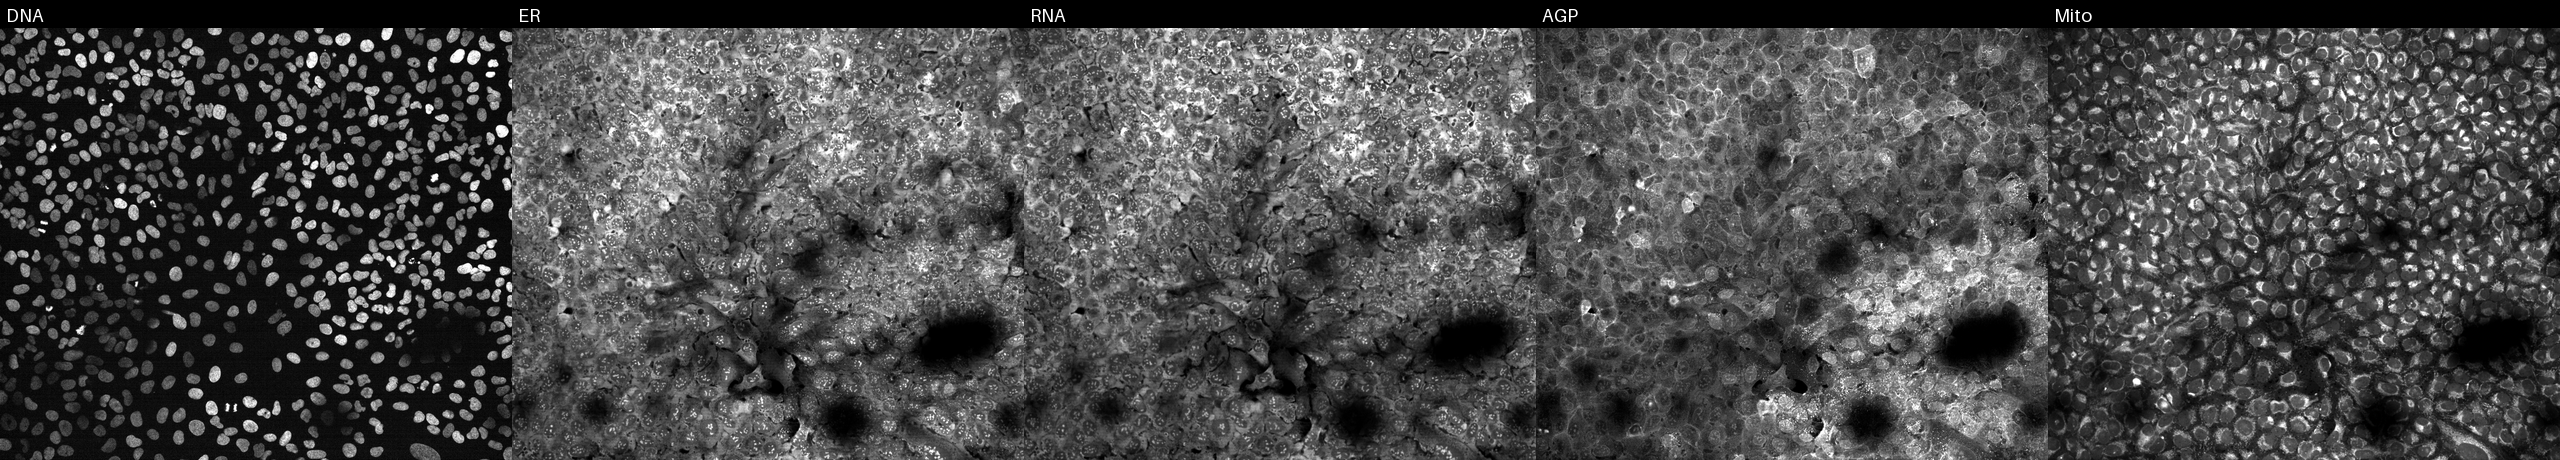
JUMP Cell Painting — CRISPR plate. U2OS cells exposed to the positive-control compound aloxistatin (JUMP id JCP2022_085227). Channels (left→right): DNA (nuclei); ER (endoplasmic reticulum); RNA (nucleoli and cytoplasmic RNA); AGP (actin cytoskeleton, Golgi, and plasma membrane); Mito (mitochondria). Source 13, plate CP-CC9-R4-04, well A01.